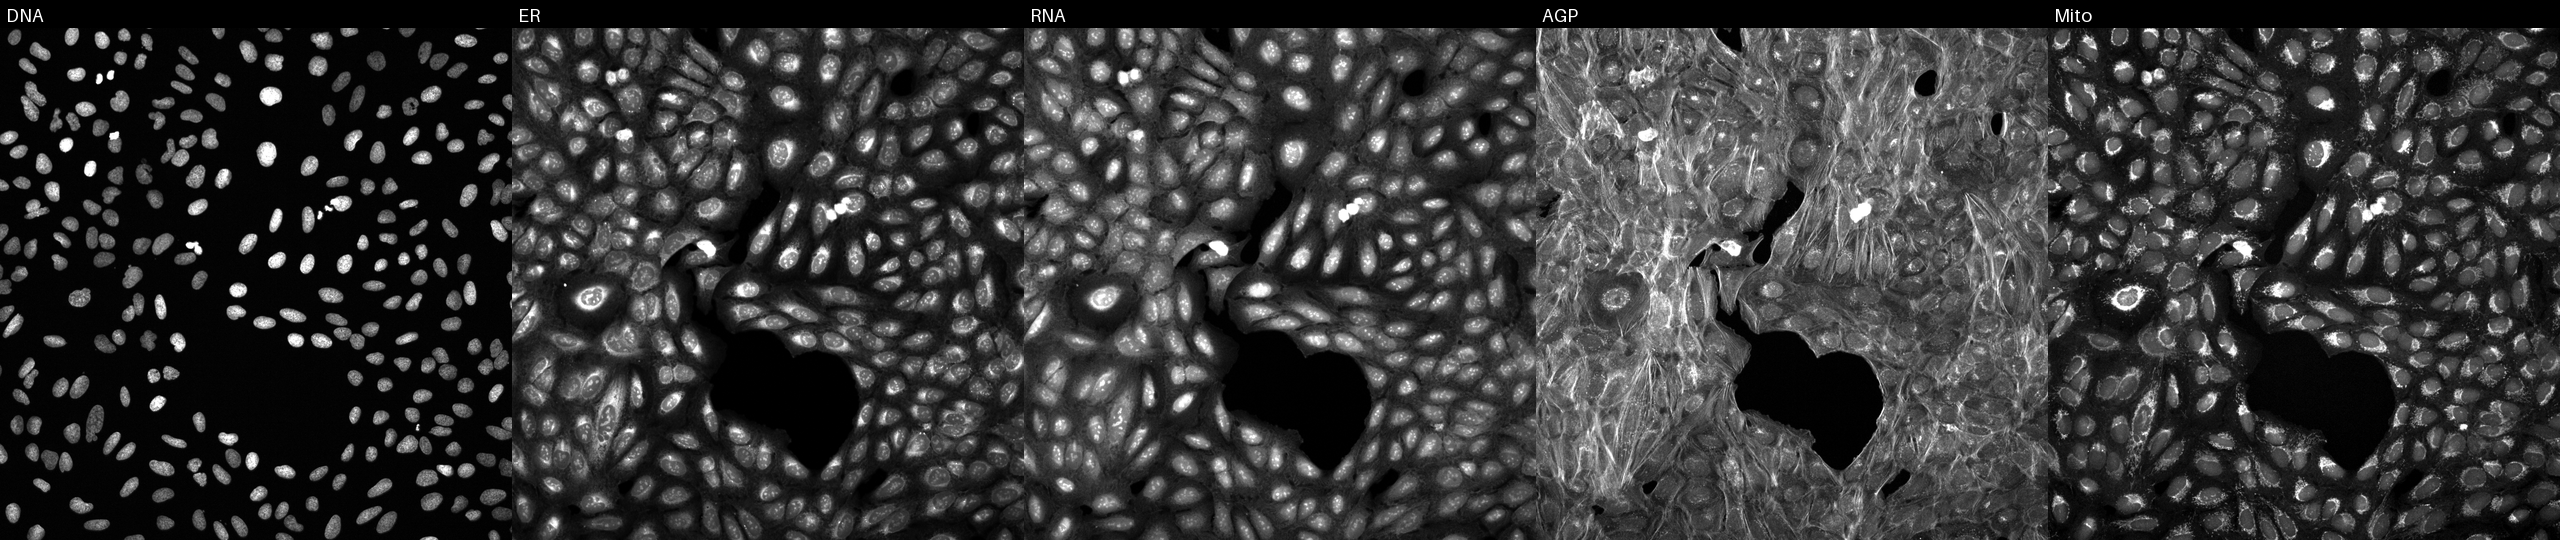
Five-channel Cell Painting image of U2OS cells perturbed with a small-molecule compound (InChIKey QUGDTMONBLMLLD-UHFFFAOYSA-N). From left to right: DNA, ER, RNA, AGP, and Mito.